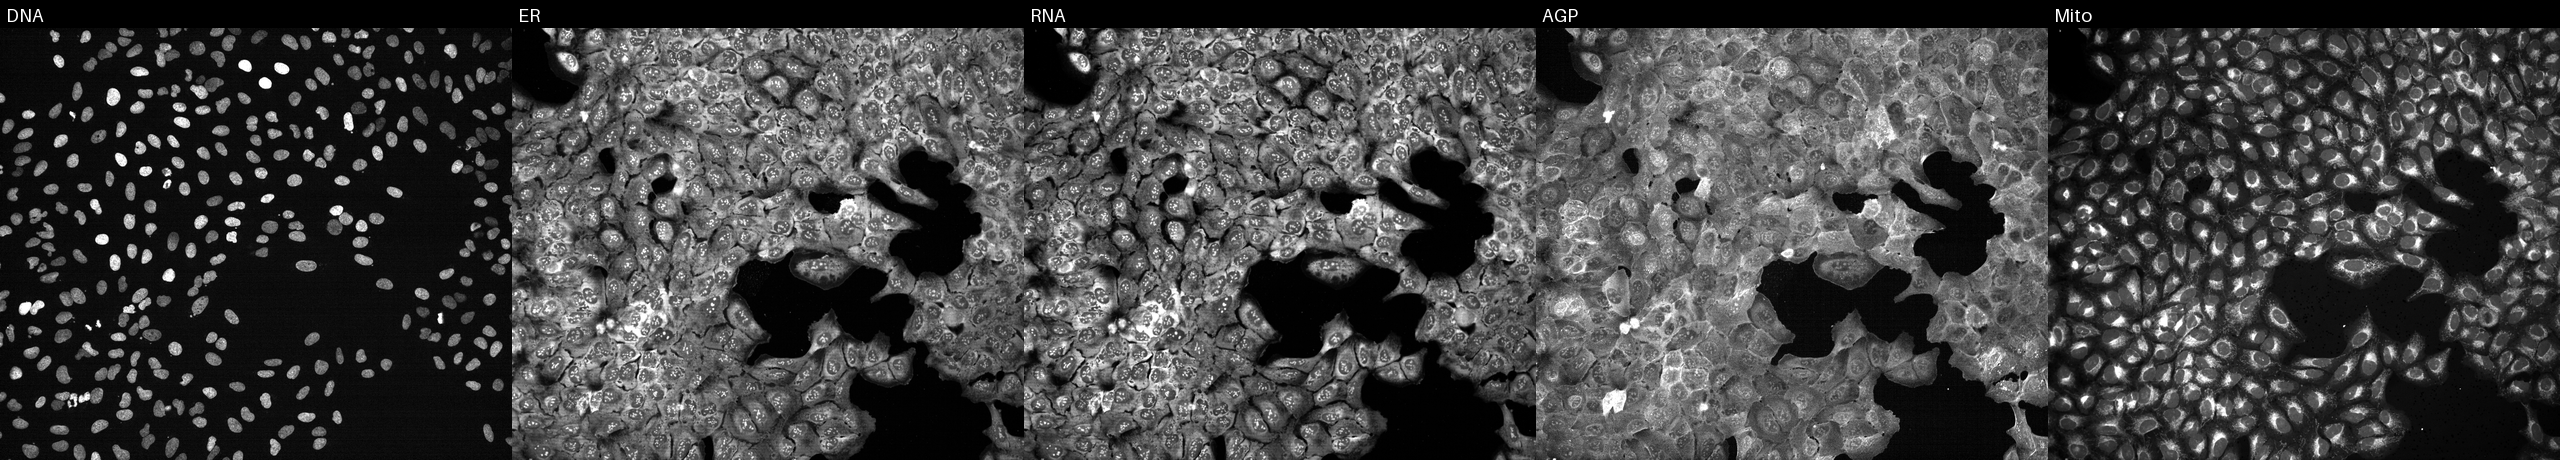
JUMP Cell Painting — CRISPR plate. U2OS cells CRISPR-edited to disrupt KPNA1 (JUMP id JCP2022_803747). From left to right: DNA, ER, RNA, AGP, and Mito.